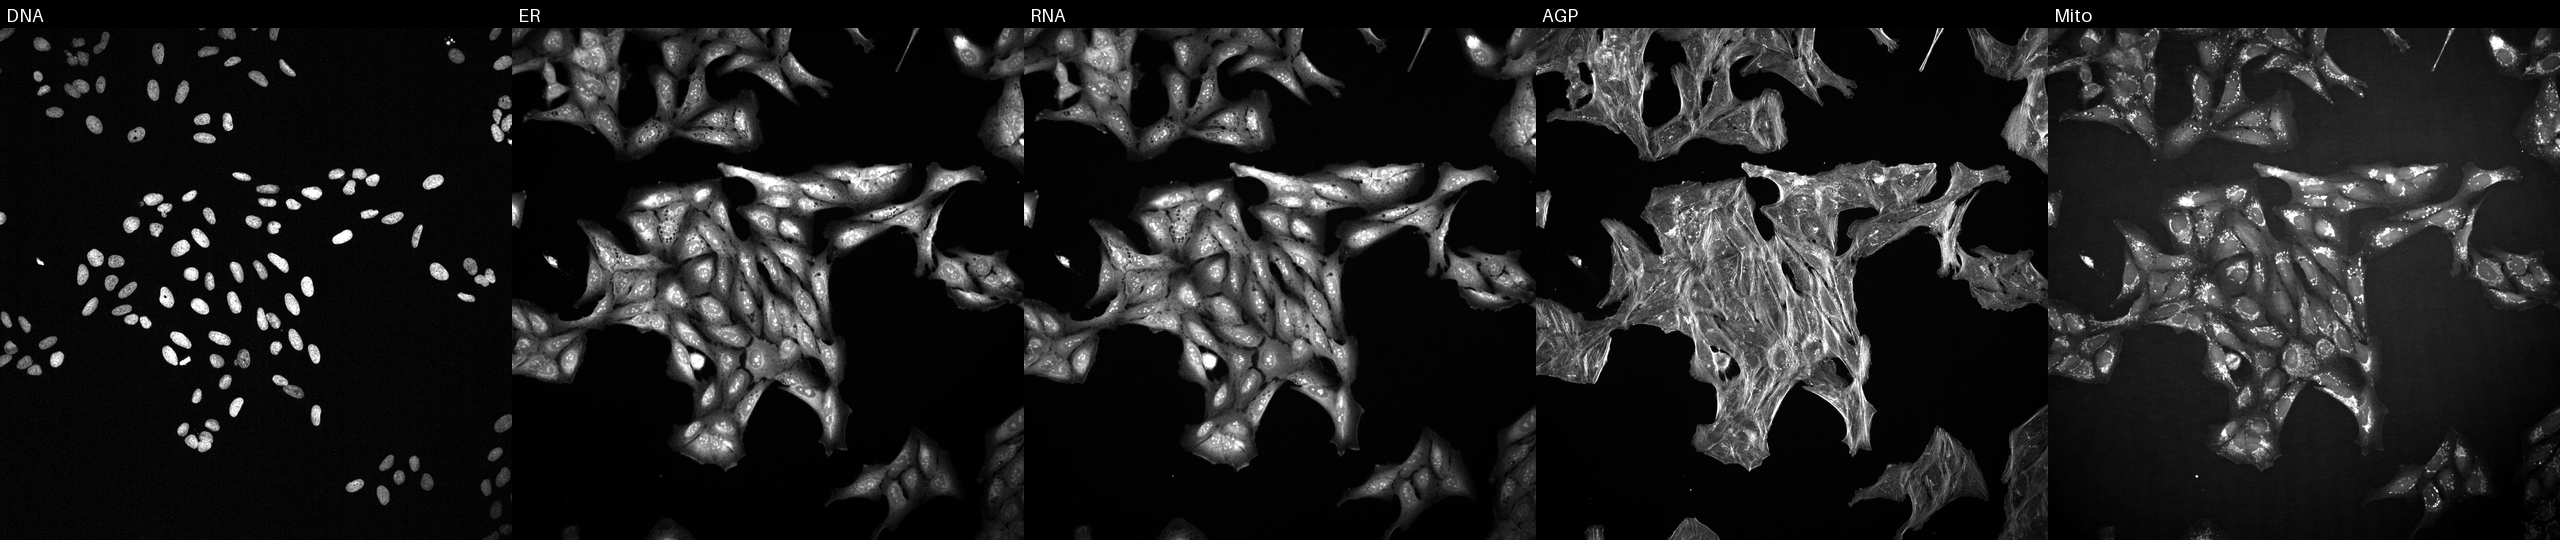
Five-channel Cell Painting image of U2OS cells perturbed with a small-molecule compound. From left to right: DNA (nuclei); ER (endoplasmic reticulum); RNA (nucleoli and cytoplasmic RNA); AGP (actin cytoskeleton, Golgi, and plasma membrane); Mito (mitochondria).